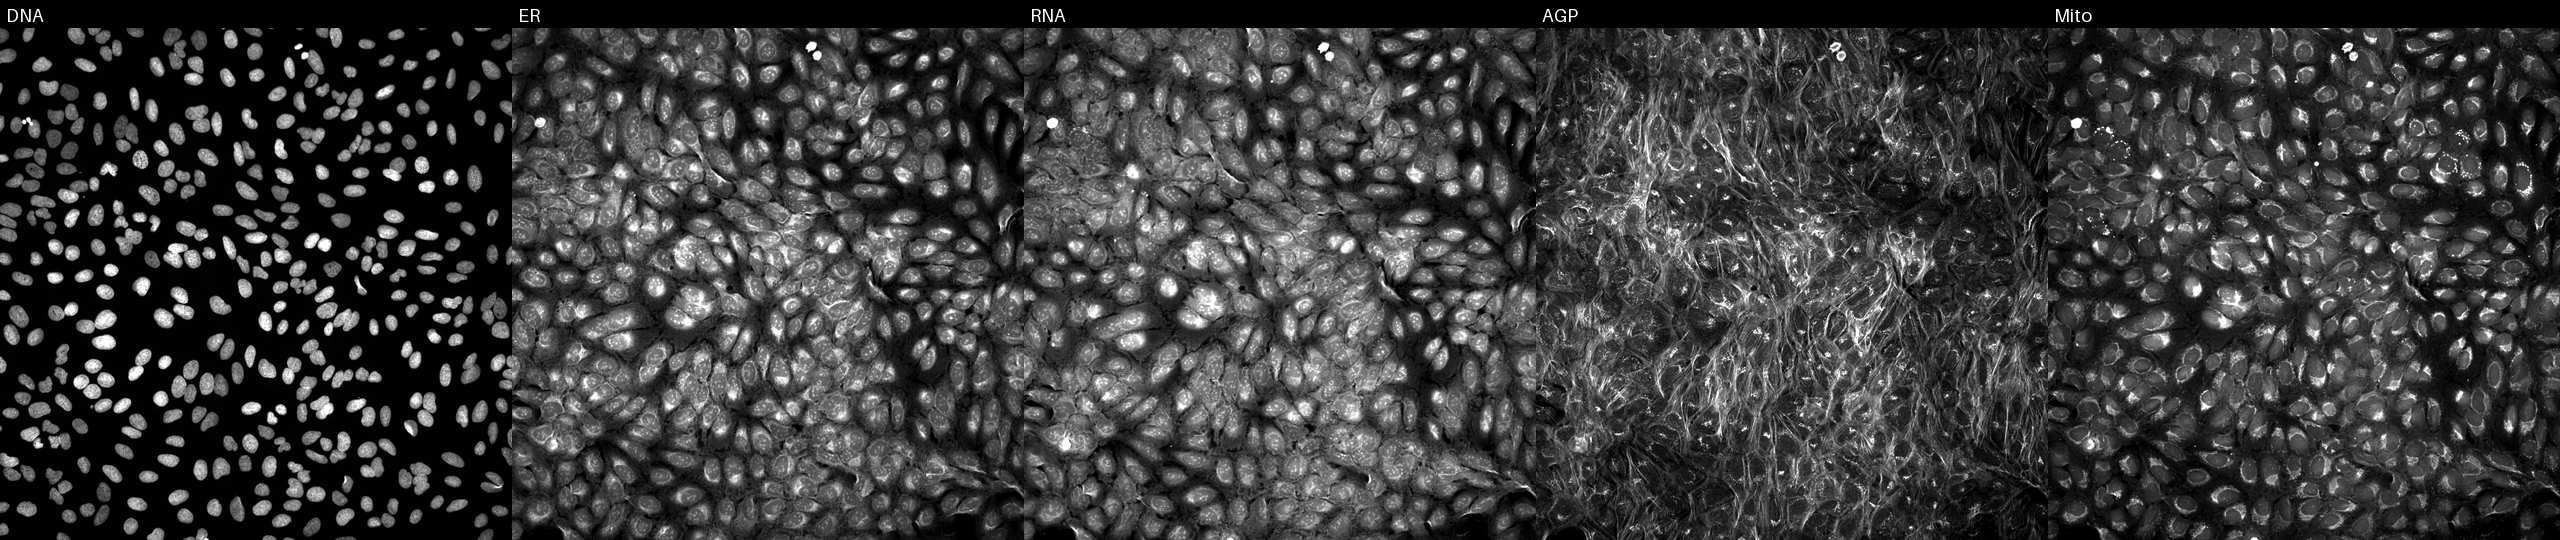
High-content fluorescence microscopy (Cell Painting). Cell line: U2OS. Perturbation: treated with a small-molecule compound [SMILES: O=C(O)c1ccc[nH]c1=Nc1cccc(C(F)(F)F)c1] (JUMP id JCP2022_043099). Panels show, left to right, DNA (nuclei); ER (endoplasmic reticulum); RNA (nucleoli and cytoplasmic RNA); AGP (actin cytoskeleton, Golgi, and plasma membrane); Mito (mitochondria). Source 5, plate ACPJUM032, well P22.